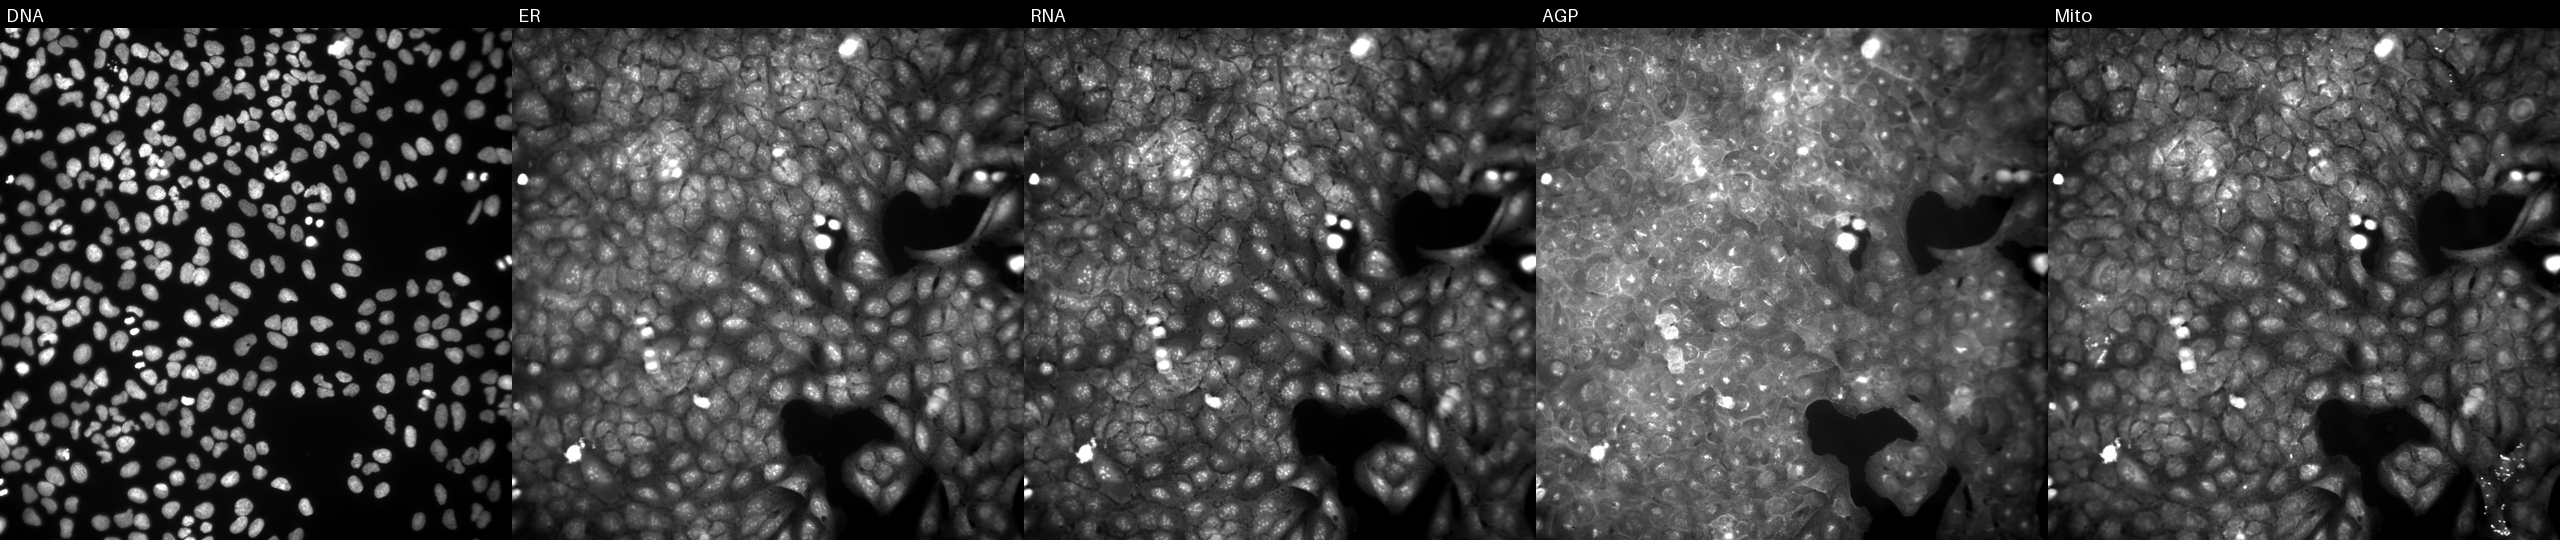
Panels show, left to right, DNA (nuclei); ER (endoplasmic reticulum); RNA (nucleoli and cytoplasmic RNA); AGP (actin cytoskeleton, Golgi, and plasma membrane); Mito (mitochondria). U2OS osteosarcoma cells treated with a small-molecule compound [SMILES: COc1ccc(NC(=O)CCOc2ccccc2)cc1] (JUMP id JCP2022_073335). Cell Painting assay, JUMP-CP dataset.